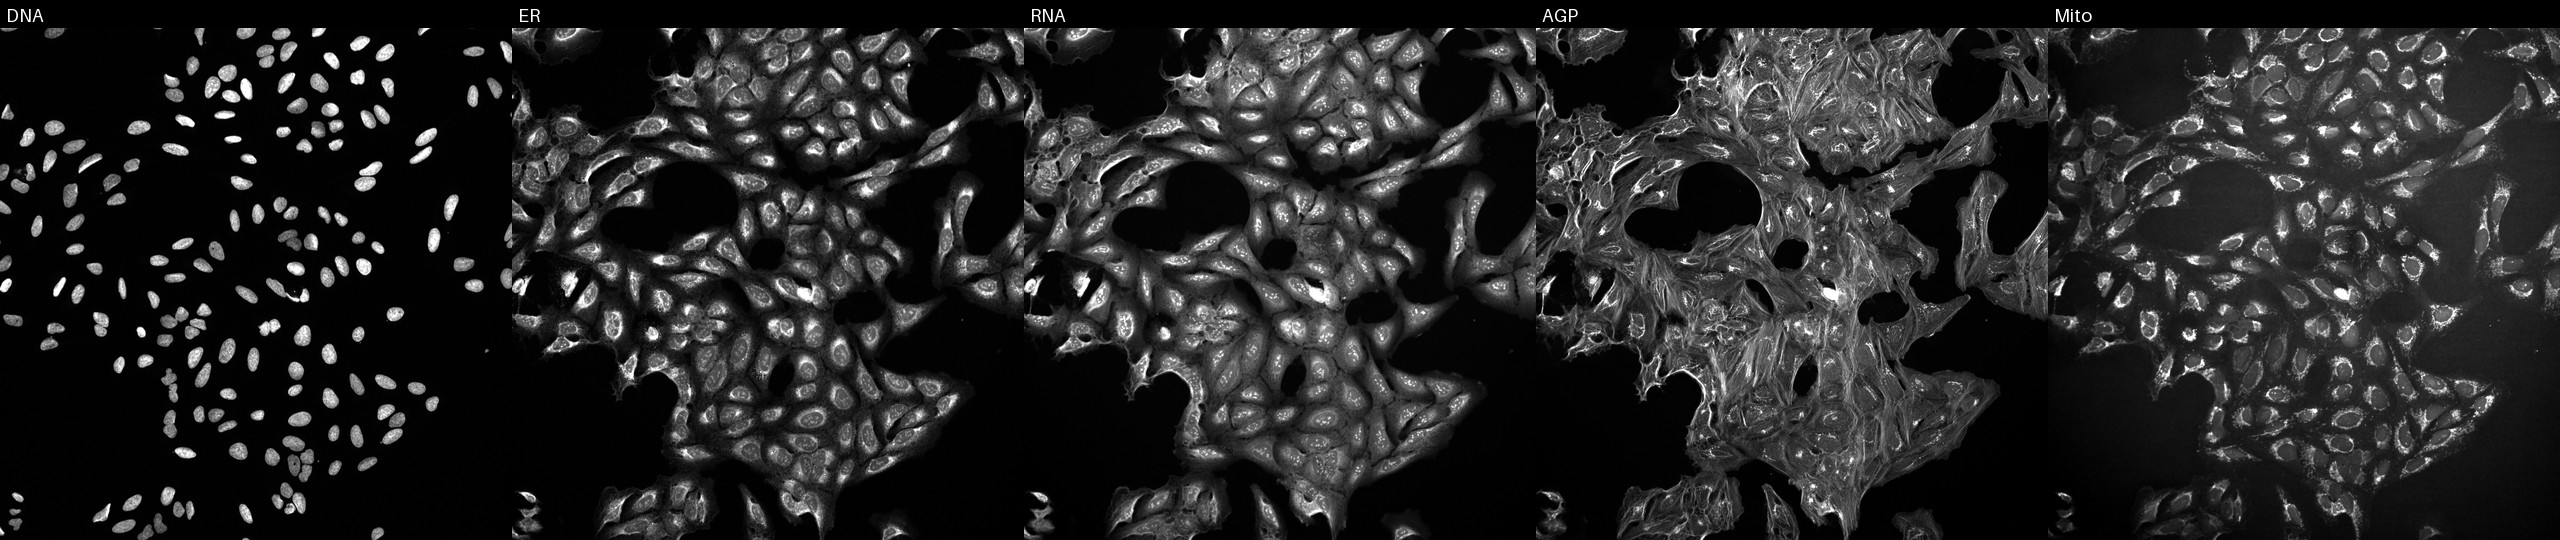
High-content fluorescence microscopy (Cell Painting). Cell line: U2OS. Perturbation: perturbed with a small-molecule compound (InChIKey LJAFAMBVLKPNTM-UHFFFAOYSA-N) (JUMP id JCP2022_049755). The five panels, left to right, show DNA (nuclei); ER (endoplasmic reticulum); RNA (nucleoli and cytoplasmic RNA); AGP (actin cytoskeleton, Golgi, and plasma membrane); Mito (mitochondria).